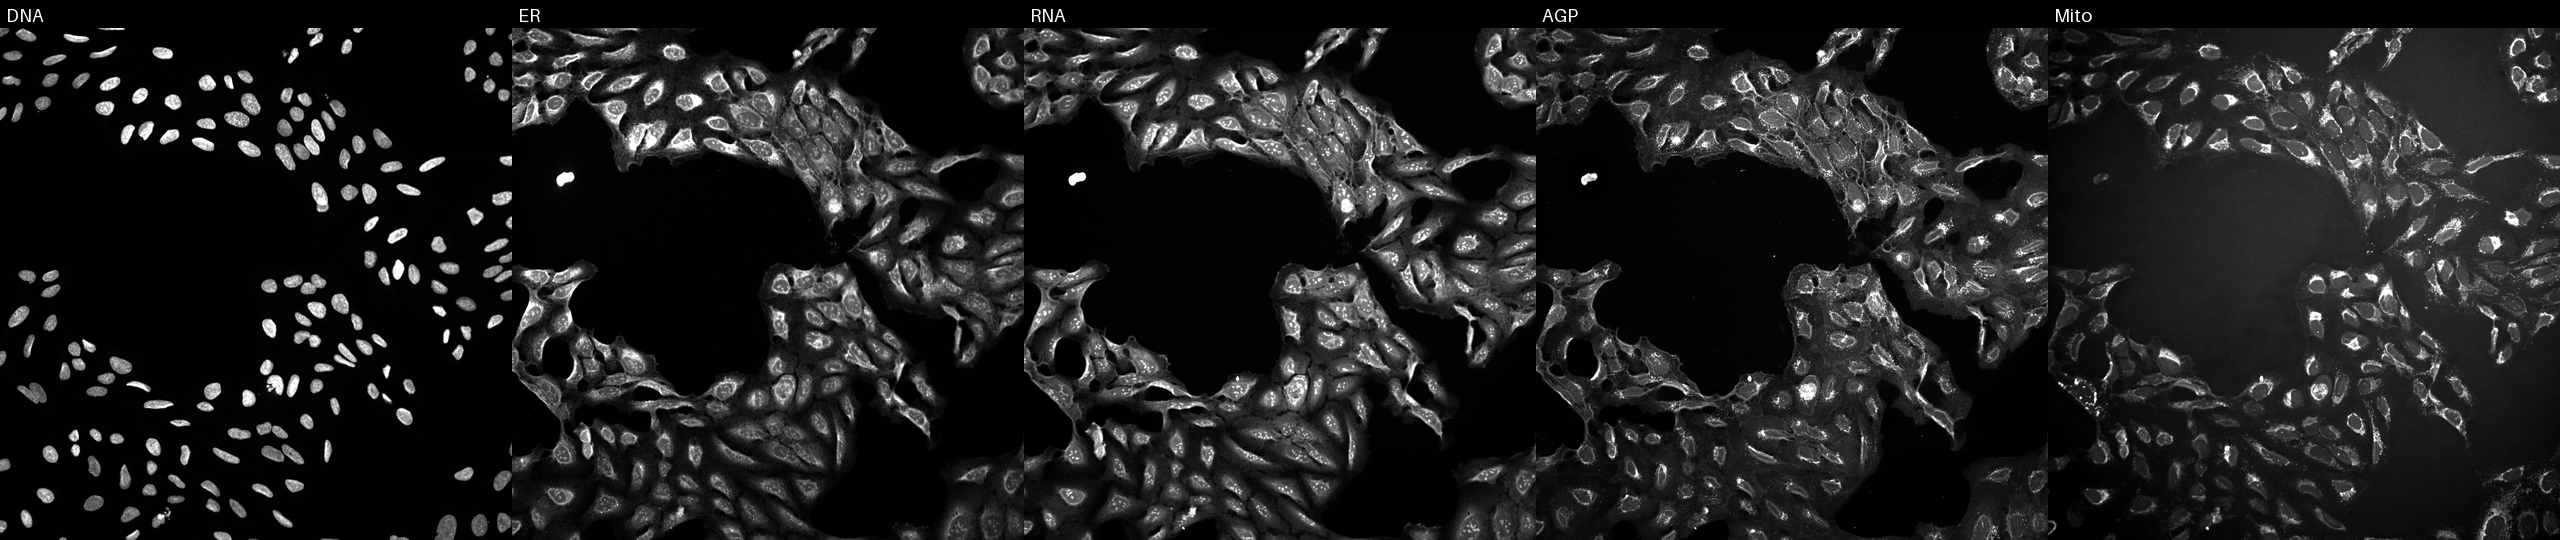
JUMP Cell Painting — TARGET2 plate. U2OS cells exposed to a small-molecule compound (InChIKey KRKNYBCHXYNGOX-UHFFFAOYSA-N) [SMILES: O=C(O)CC(O)(CC(=O)O)C(=O)O]. Panels show, left to right, Hoechst 33342, concanavalin A, SYTO 14, phalloidin and WGA, MitoTracker. Source 10, plate Dest210803-153958, well L12.